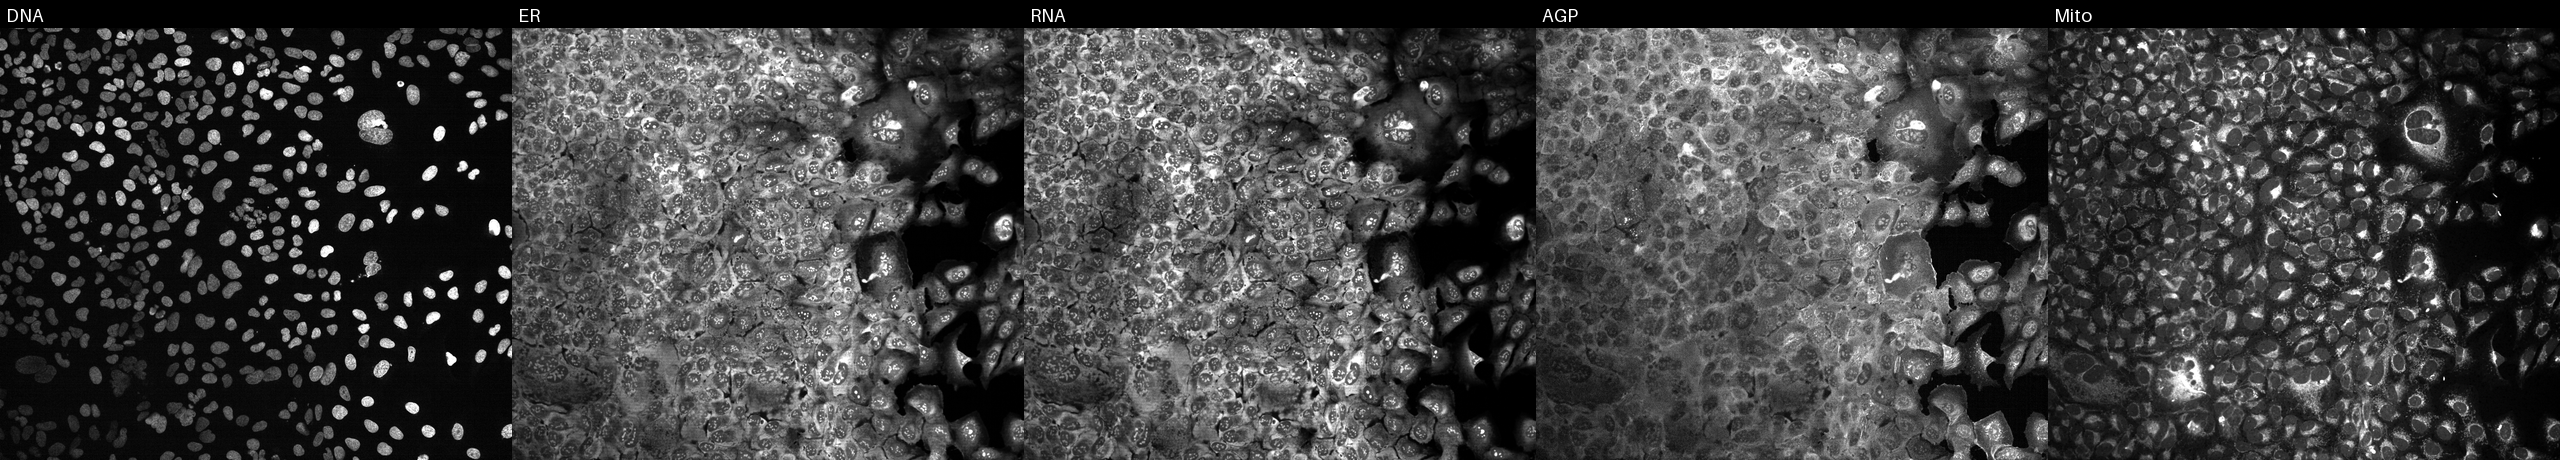
JUMP Cell Painting — CRISPR plate. U2OS cells with SLC6A14 knocked out by CRISPR (JUMP id JCP2022_806569). From left to right: DNA (nuclei); ER (endoplasmic reticulum); RNA (nucleoli and cytoplasmic RNA); AGP (actin cytoskeleton, Golgi, and plasma membrane); Mito (mitochondria).